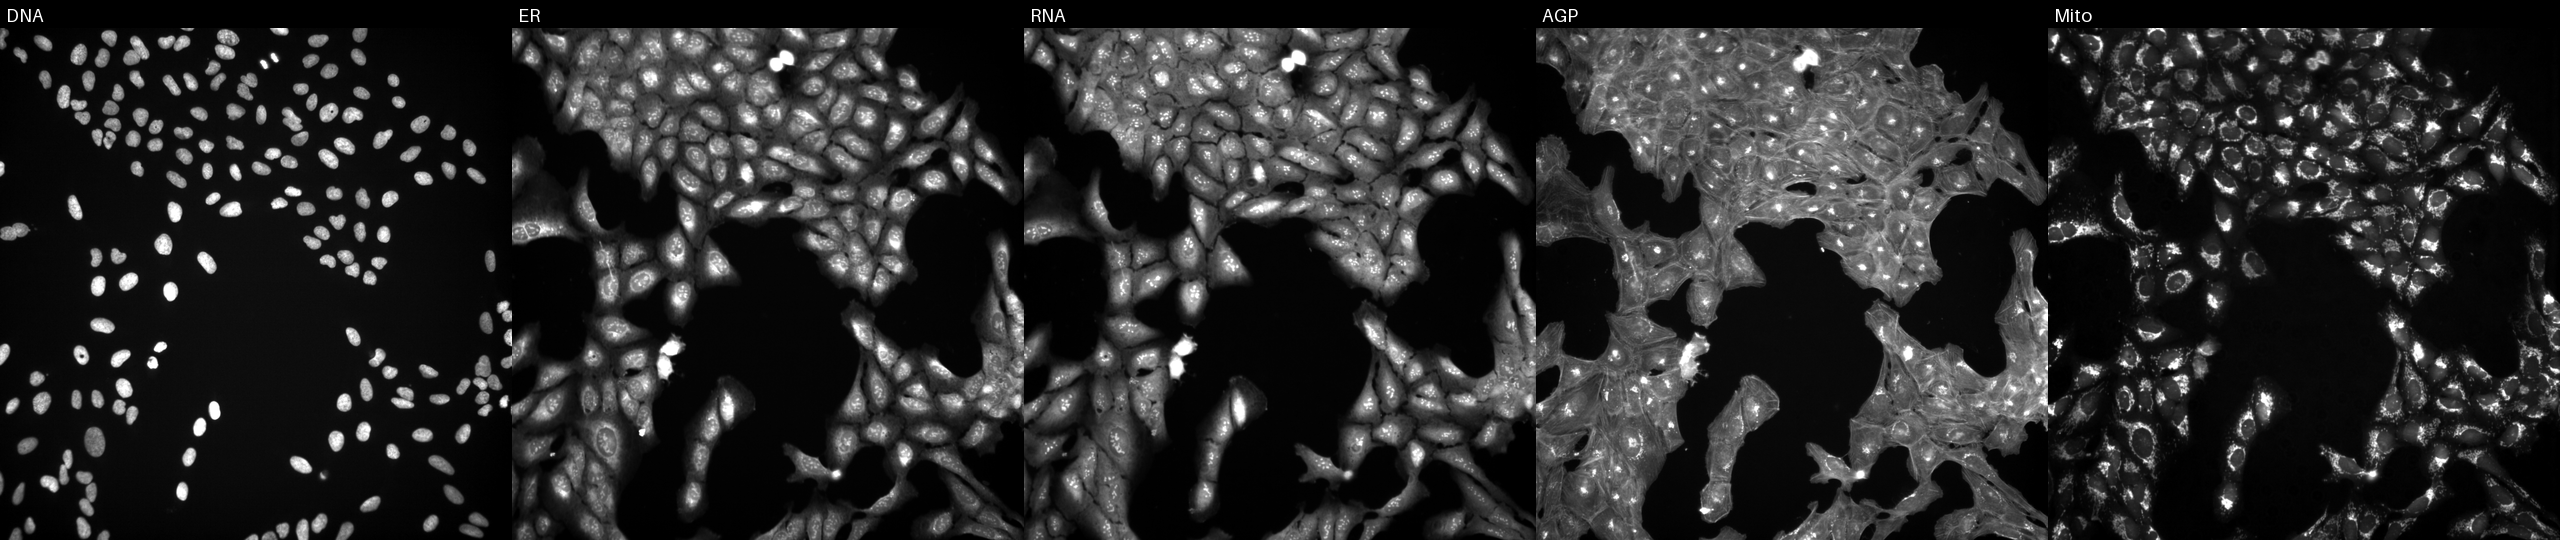
High-content fluorescence microscopy (Cell Painting). Cell line: U2OS. Perturbation: treated with DMSO vehicle only (negative control). Panels show, left to right, DNA (nuclei); ER (endoplasmic reticulum); RNA (nucleoli and cytoplasmic RNA); AGP (actin cytoskeleton, Golgi, and plasma membrane); Mito (mitochondria).